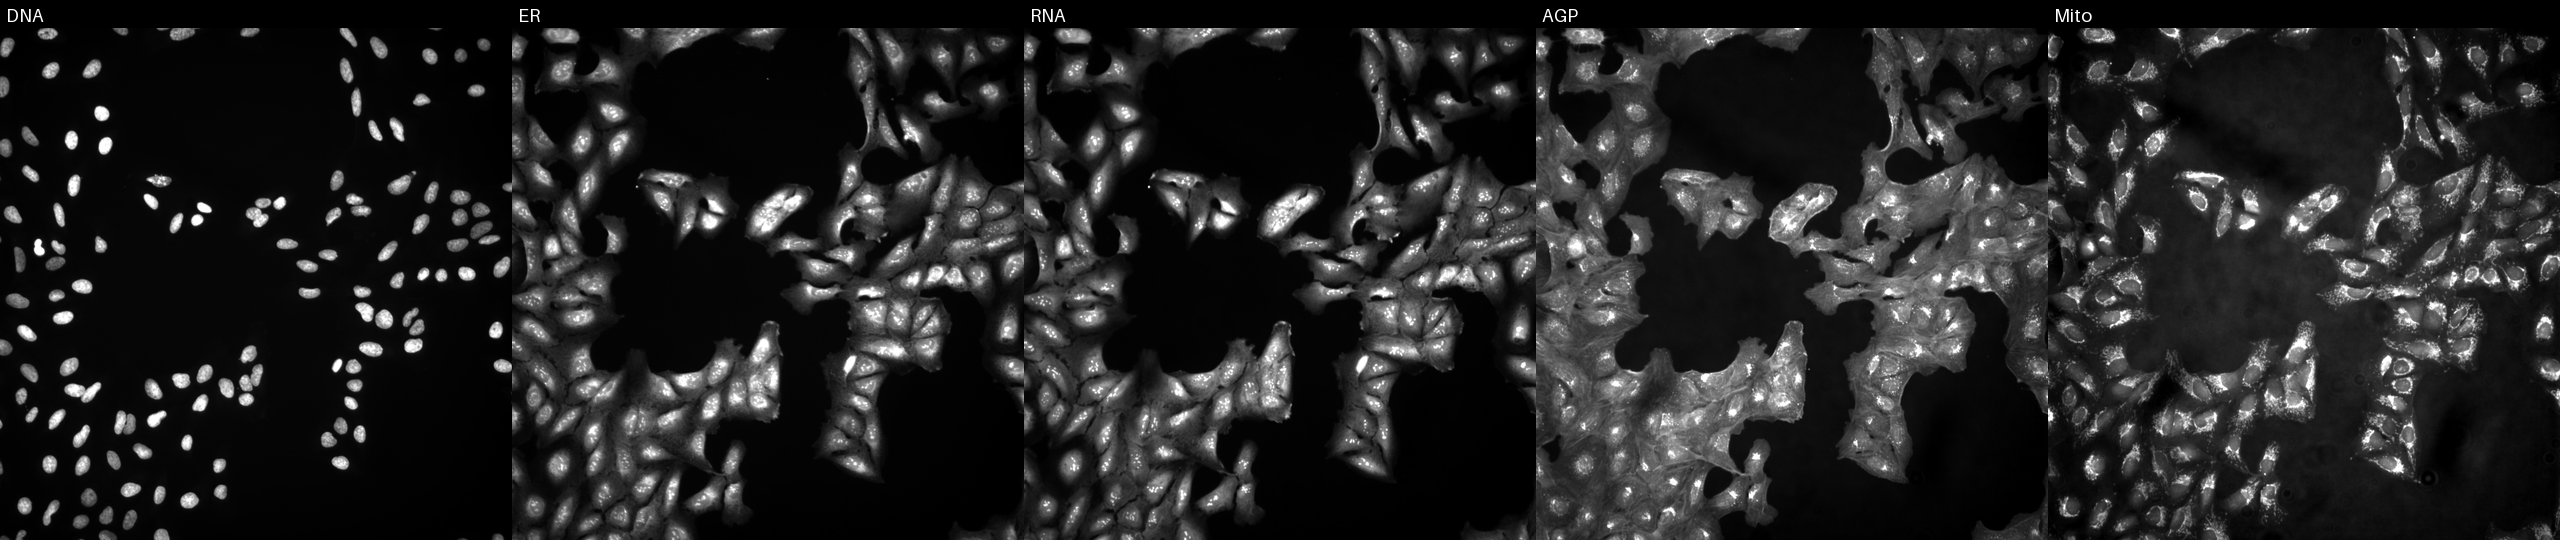
This image strip shows the five Cell Painting channels for a single field of U2OS cells untreated (empty-well control) (JUMP id JCP2022_999999). The five panels, left to right, show Hoechst 33342, concanavalin A, SYTO 14, phalloidin and WGA, MitoTracker. Source 4, plate BR00123946, well K08.